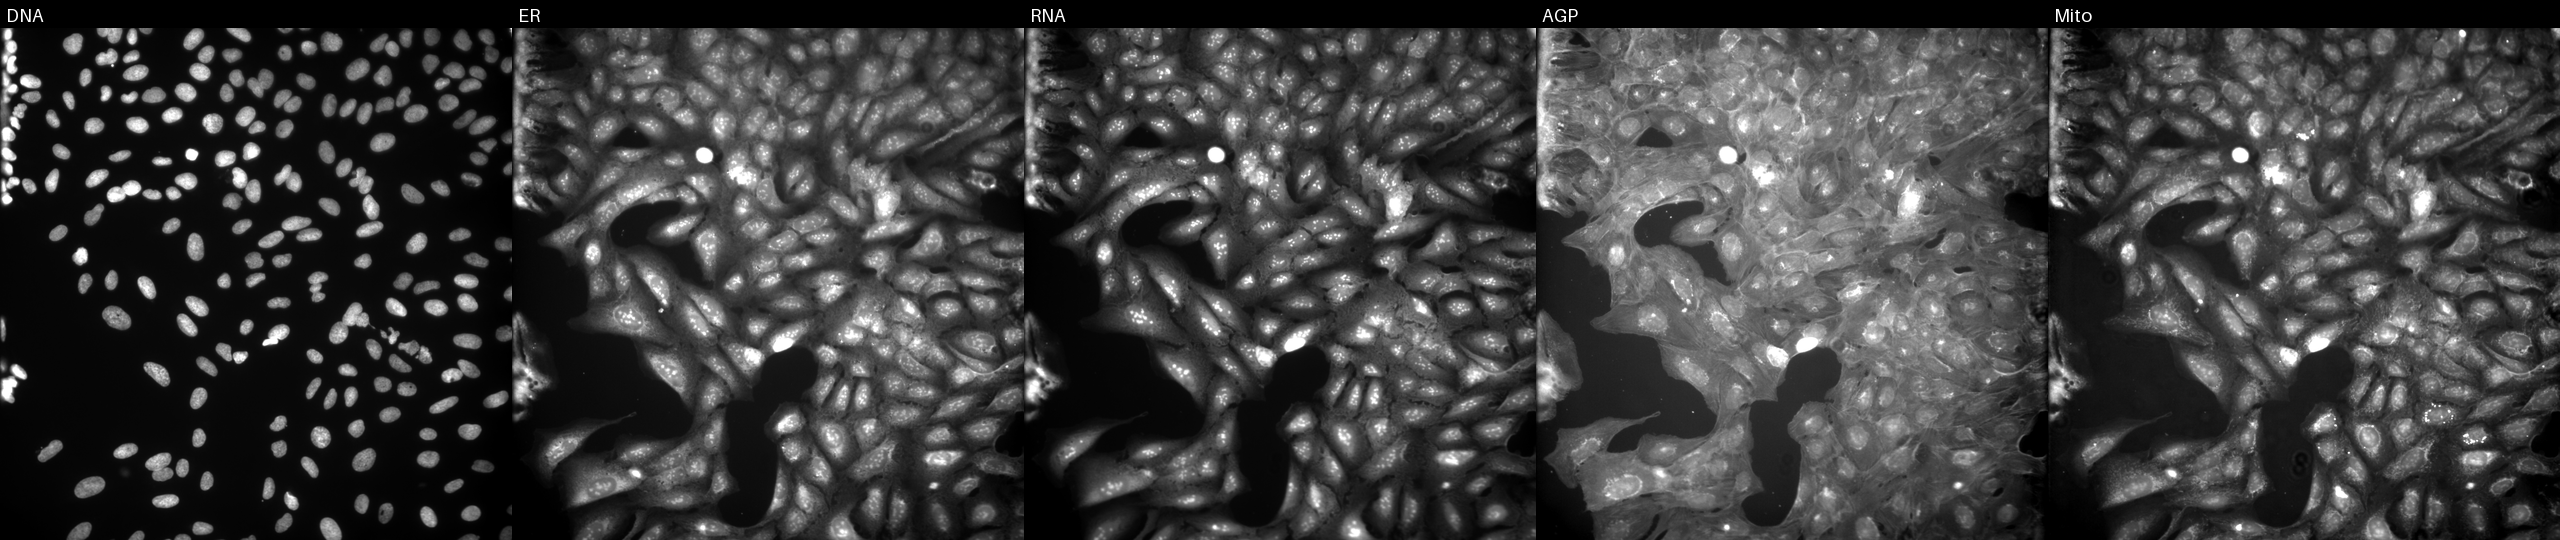
This image strip shows the five Cell Painting channels for a single field of U2OS cells perturbed with a small-molecule compound (JUMP id JCP2022_004264). Channels (left→right): Hoechst 33342, concanavalin A, SYTO 14, phalloidin and WGA, MitoTracker.